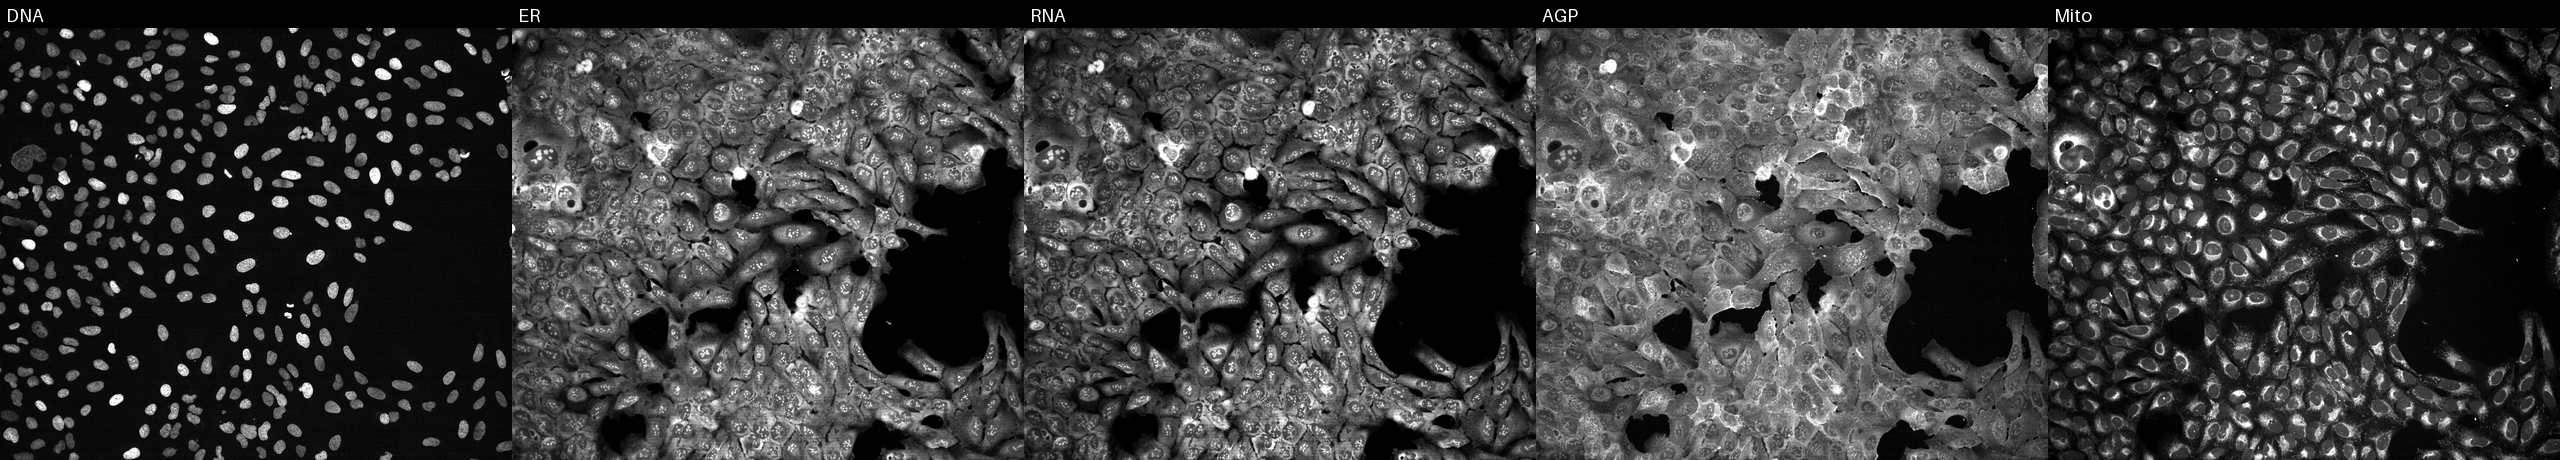
Five-channel Cell Painting image of U2OS cells with SDSL knocked out by CRISPR (JUMP id JCP2022_806242). Panels show, left to right, DNA (nuclei); ER (endoplasmic reticulum); RNA (nucleoli and cytoplasmic RNA); AGP (actin cytoskeleton, Golgi, and plasma membrane); Mito (mitochondria).